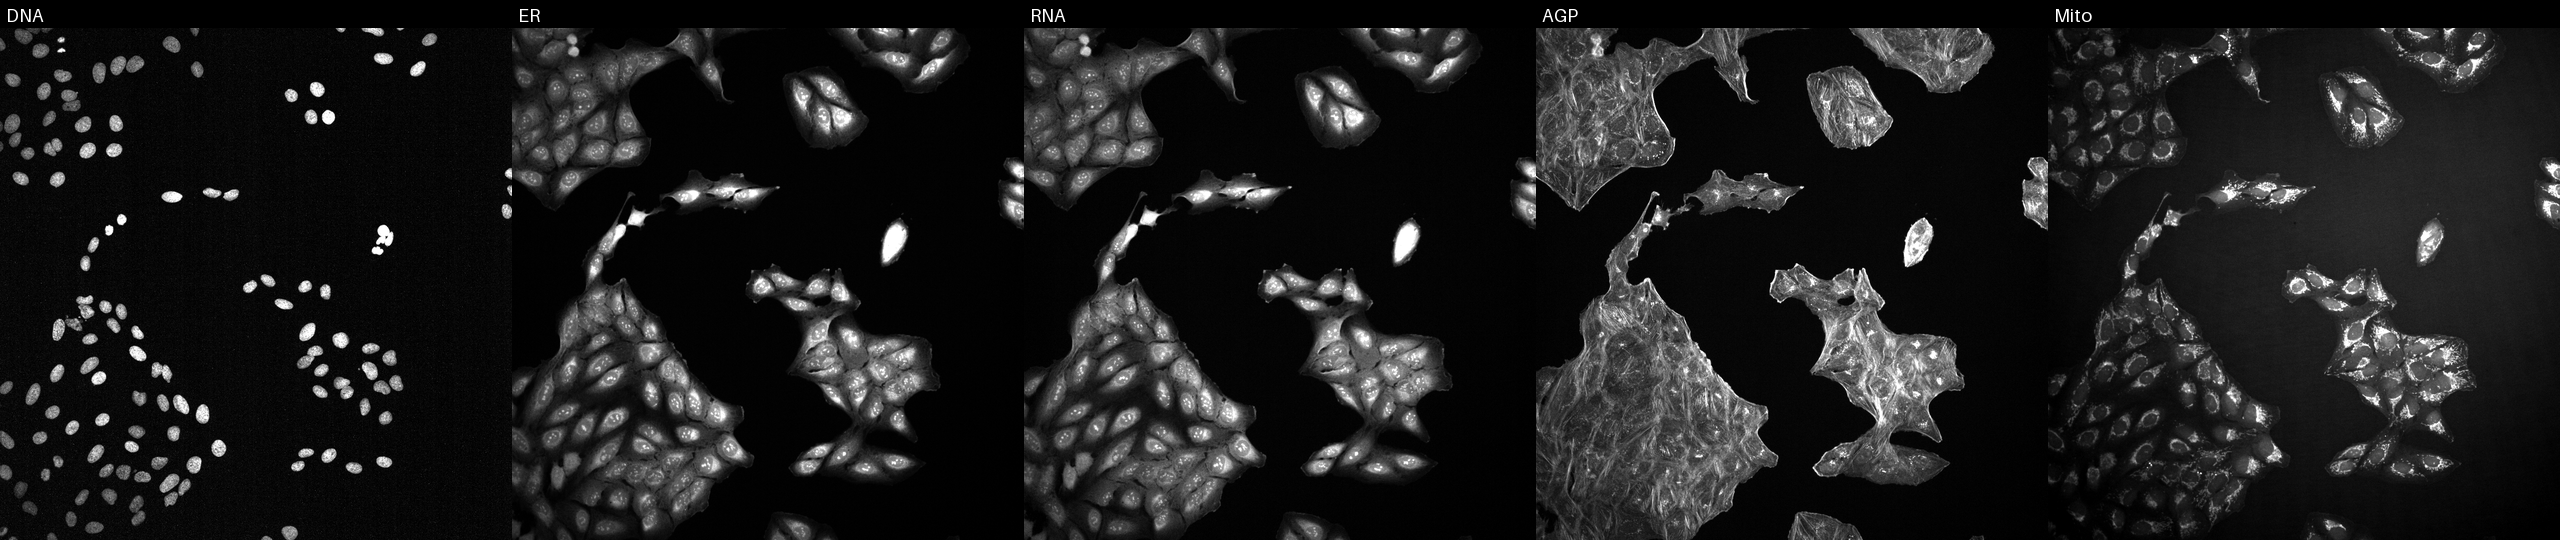
From left to right: DNA, ER, RNA, AGP, and Mito. U2OS osteosarcoma cells perturbed with a small-molecule compound. Cell Painting assay, JUMP-CP dataset.